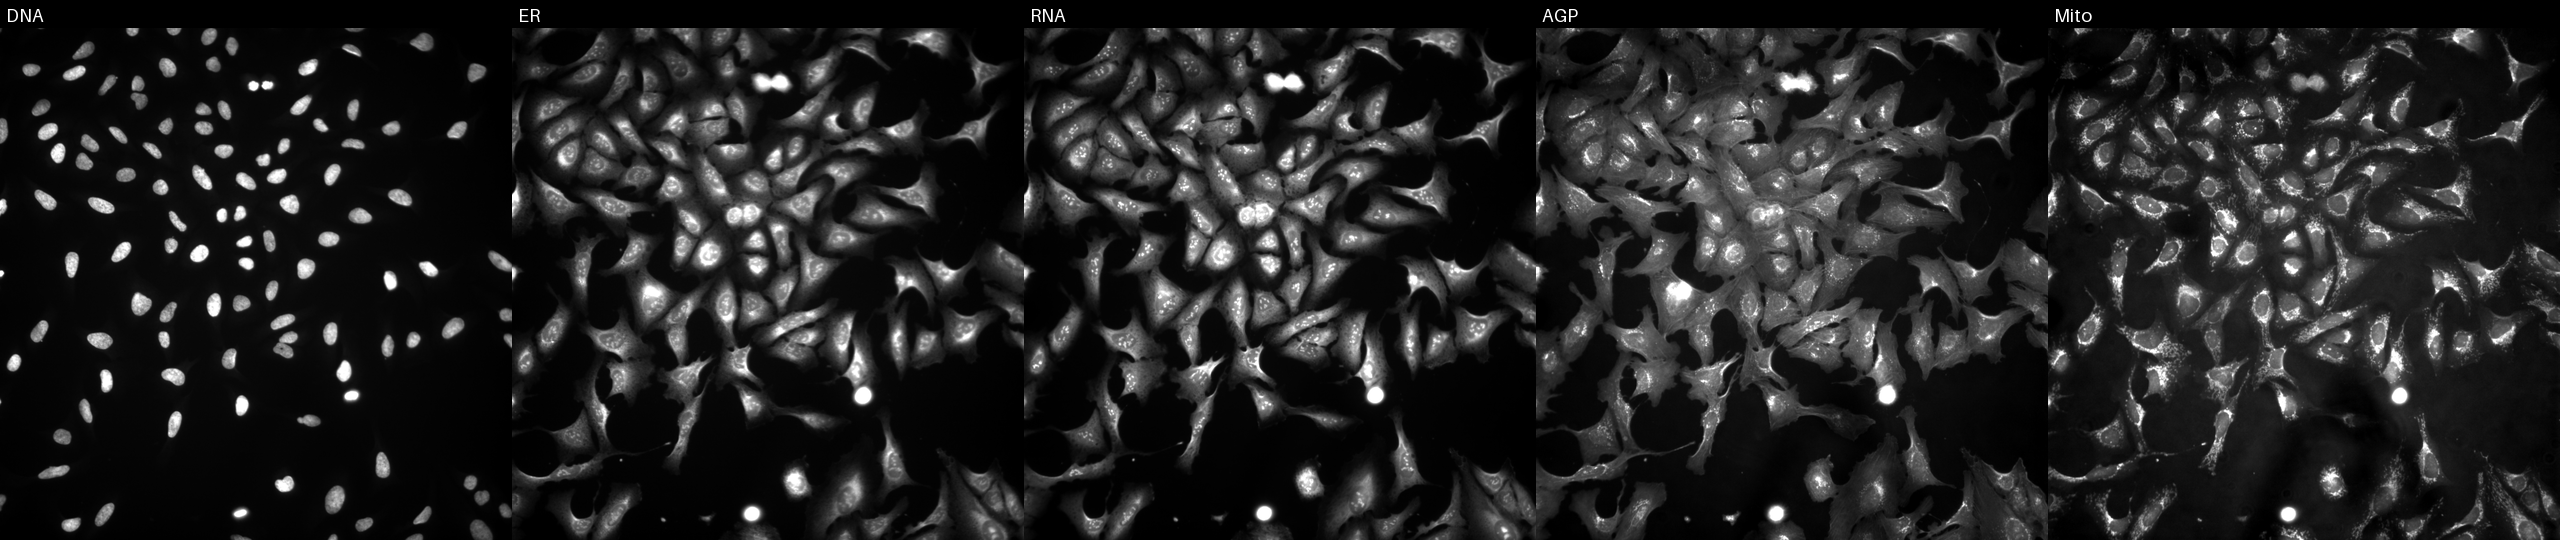
Five-channel Cell Painting image of U2OS cells overexpressing MRPL32 via ORF transduction. Channels (left→right): DNA, ER, RNA, AGP, and Mito. Source 4, plate BR00121543, well B20.